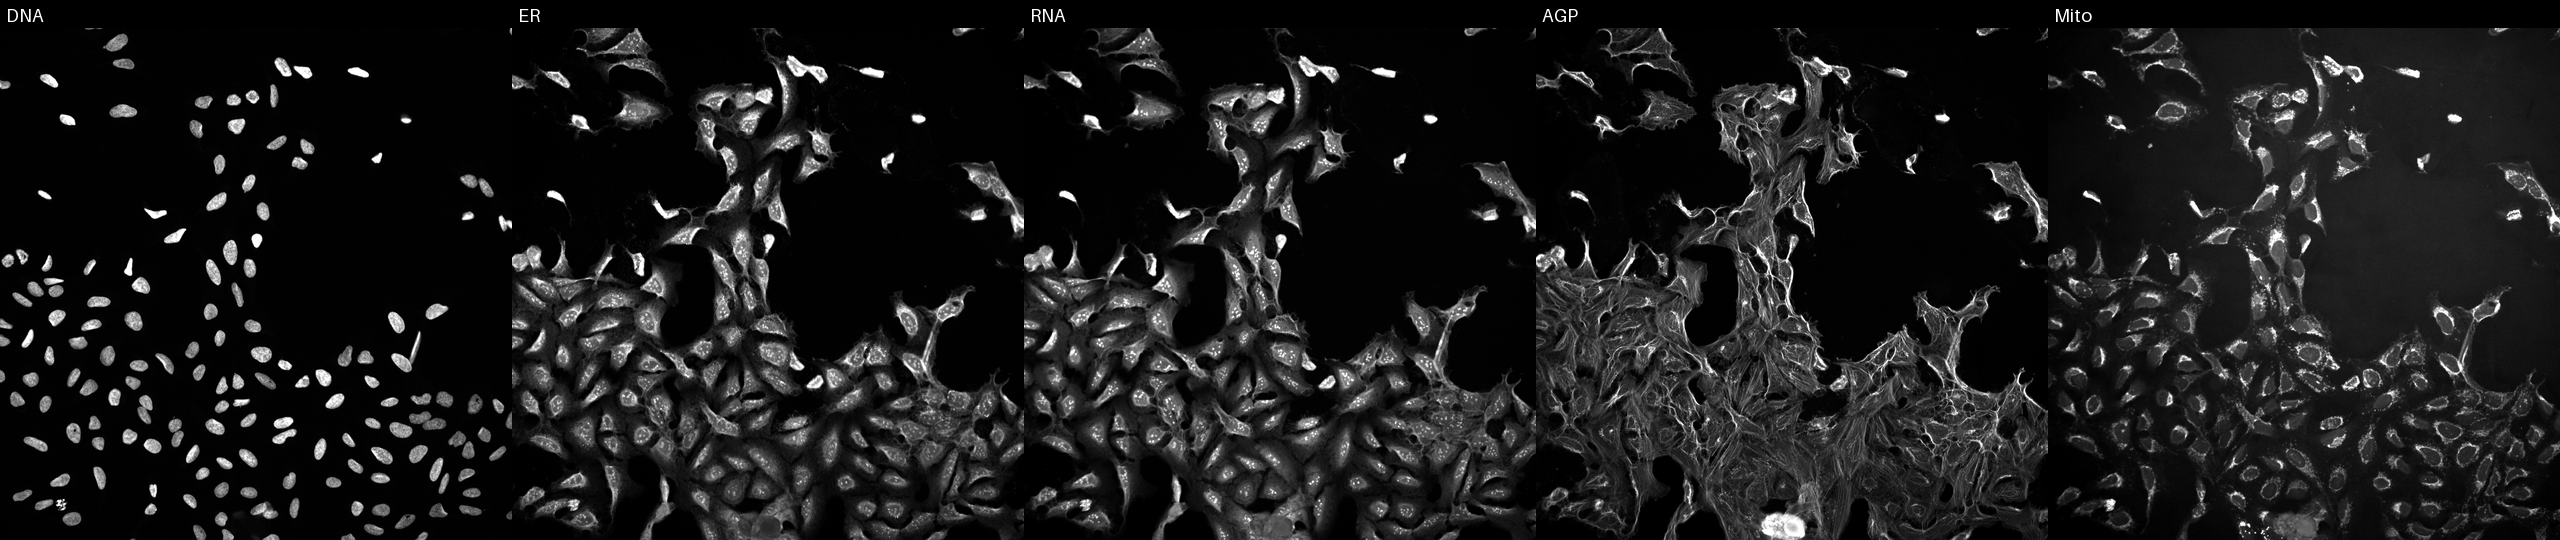
Five-channel Cell Painting image of U2OS cells treated with a small-molecule compound (InChIKey PDMUGYOXRHVNMO-UHFFFAOYSA-N) [SMILES: OCCn1cc(-c2cnc3nnn(Cc4ccc5ncccc5c4)c3n2)cn1]. The five panels, left to right, show DNA, ER, RNA, AGP, and Mito. Source 10, plate Dest210726-160150, well L08.